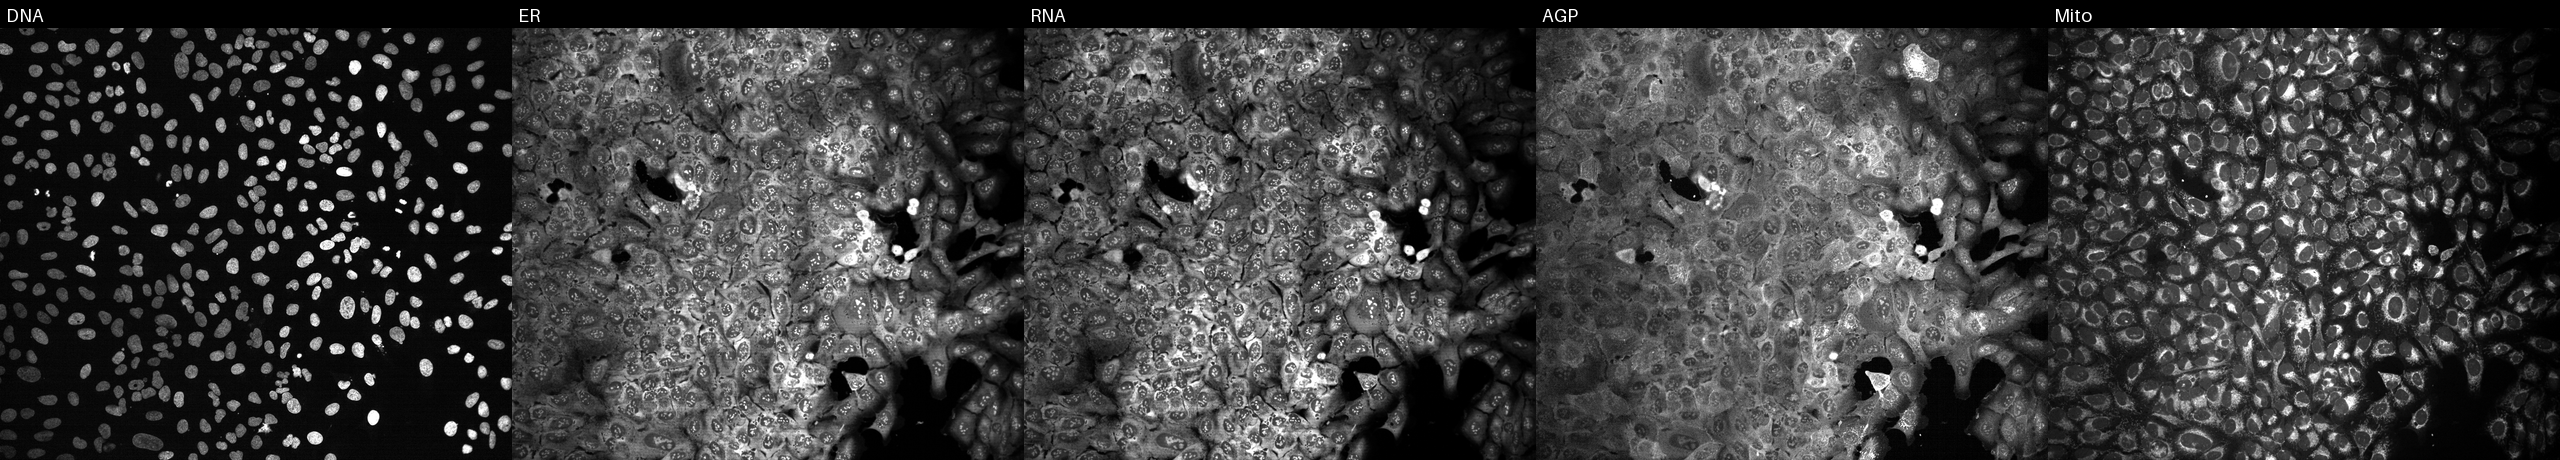
This image strip shows the five Cell Painting channels for a single field of U2OS cells with CYP21A2 knocked out by CRISPR (JUMP id JCP2022_801625). From left to right: DNA (nuclei); ER (endoplasmic reticulum); RNA (nucleoli and cytoplasmic RNA); AGP (actin cytoskeleton, Golgi, and plasma membrane); Mito (mitochondria).